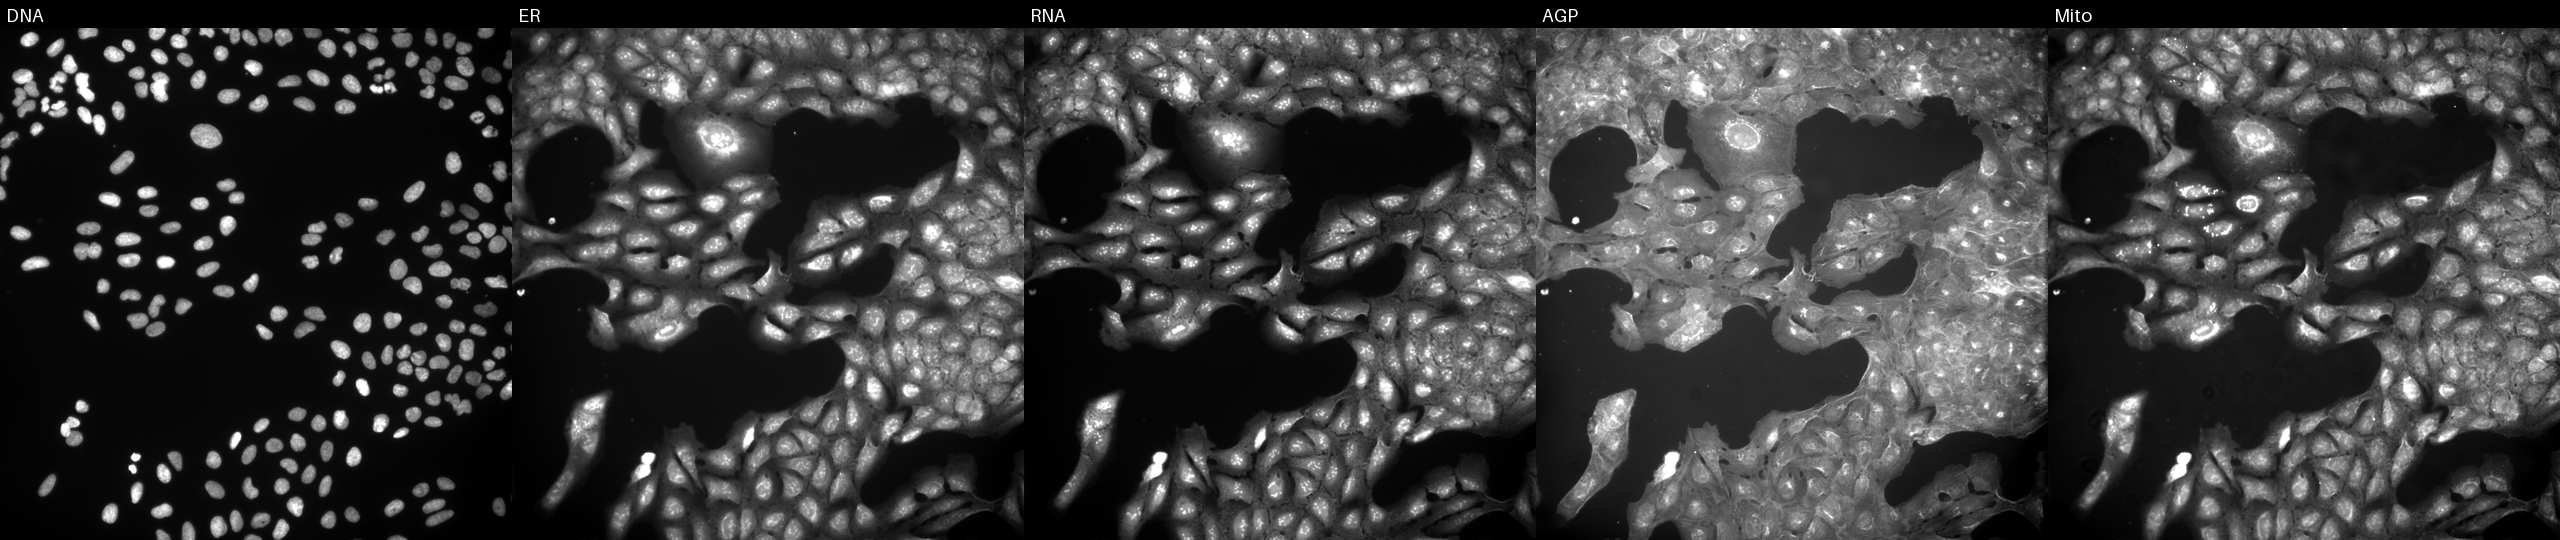
High-content fluorescence microscopy (Cell Painting). Cell line: U2OS. Perturbation: exposed to a small-molecule compound (JUMP id JCP2022_111956). The five panels, left to right, show DNA (nuclei); ER (endoplasmic reticulum); RNA (nucleoli and cytoplasmic RNA); AGP (actin cytoskeleton, Golgi, and plasma membrane); Mito (mitochondria). Source 9, plate GR00003382, well D32.